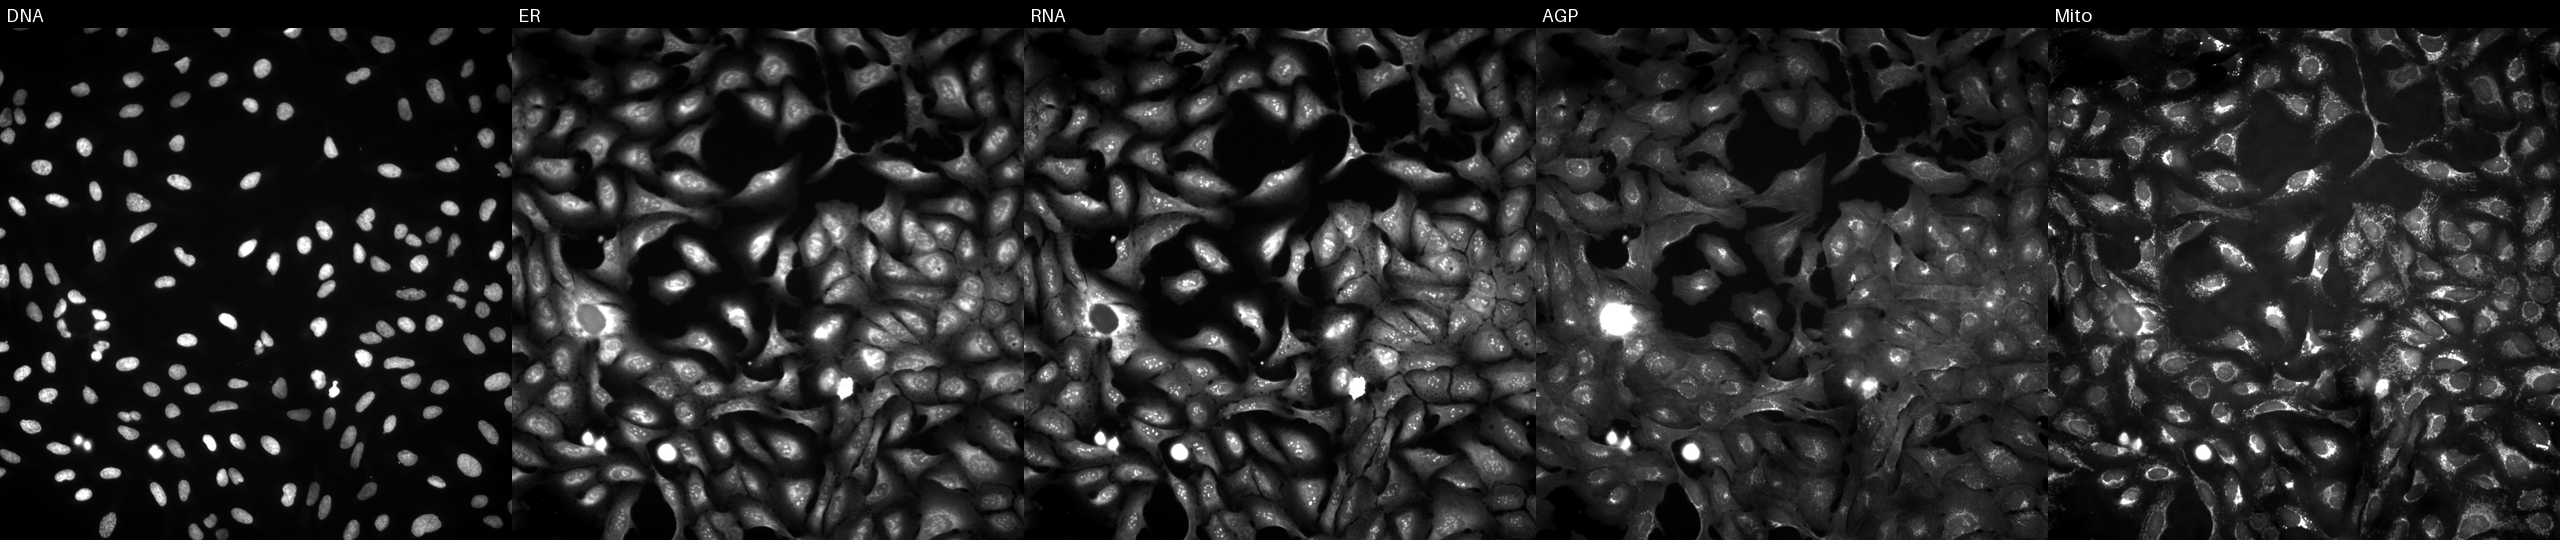
Channels (left→right): Hoechst 33342, concanavalin A, SYTO 14, phalloidin and WGA, MitoTracker. U2OS osteosarcoma cells transduced with an ORF construct for MX1 (JUMP id JCP2022_906185). Cell Painting assay, JUMP-CP dataset.